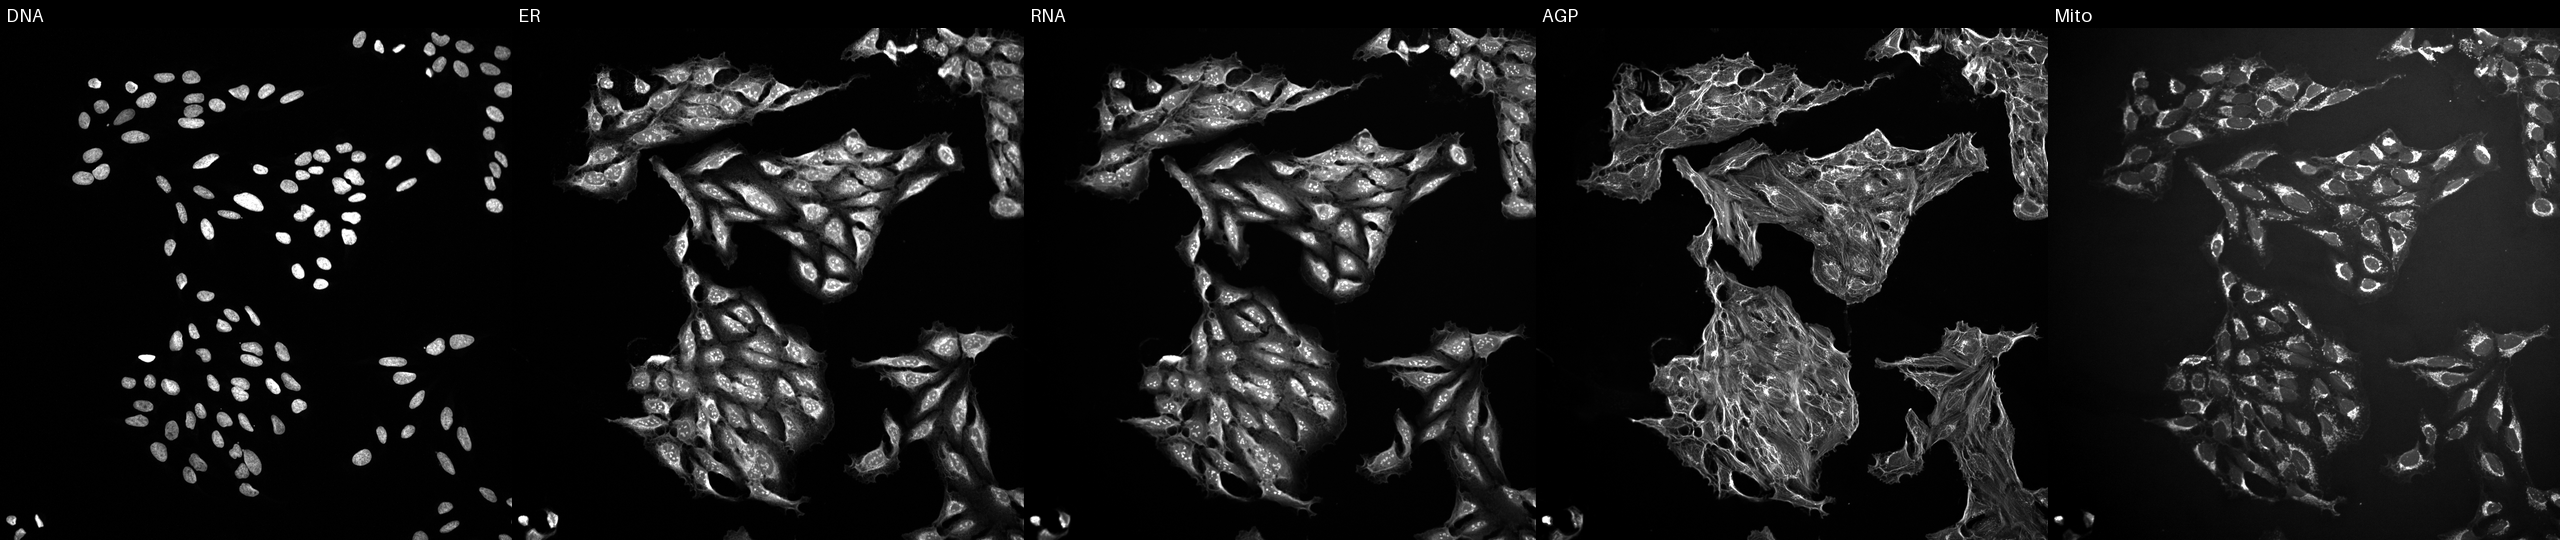
U2OS cells, Cell Painting assay, treated with a small-molecule compound (JUMP id JCP2022_116437). Panels show, left to right, Hoechst 33342, concanavalin A, SYTO 14, phalloidin and WGA, MitoTracker. Each panel is percentile-stretched 16-bit fluorescence. Source 10, plate Dest210726-160150, well J18.